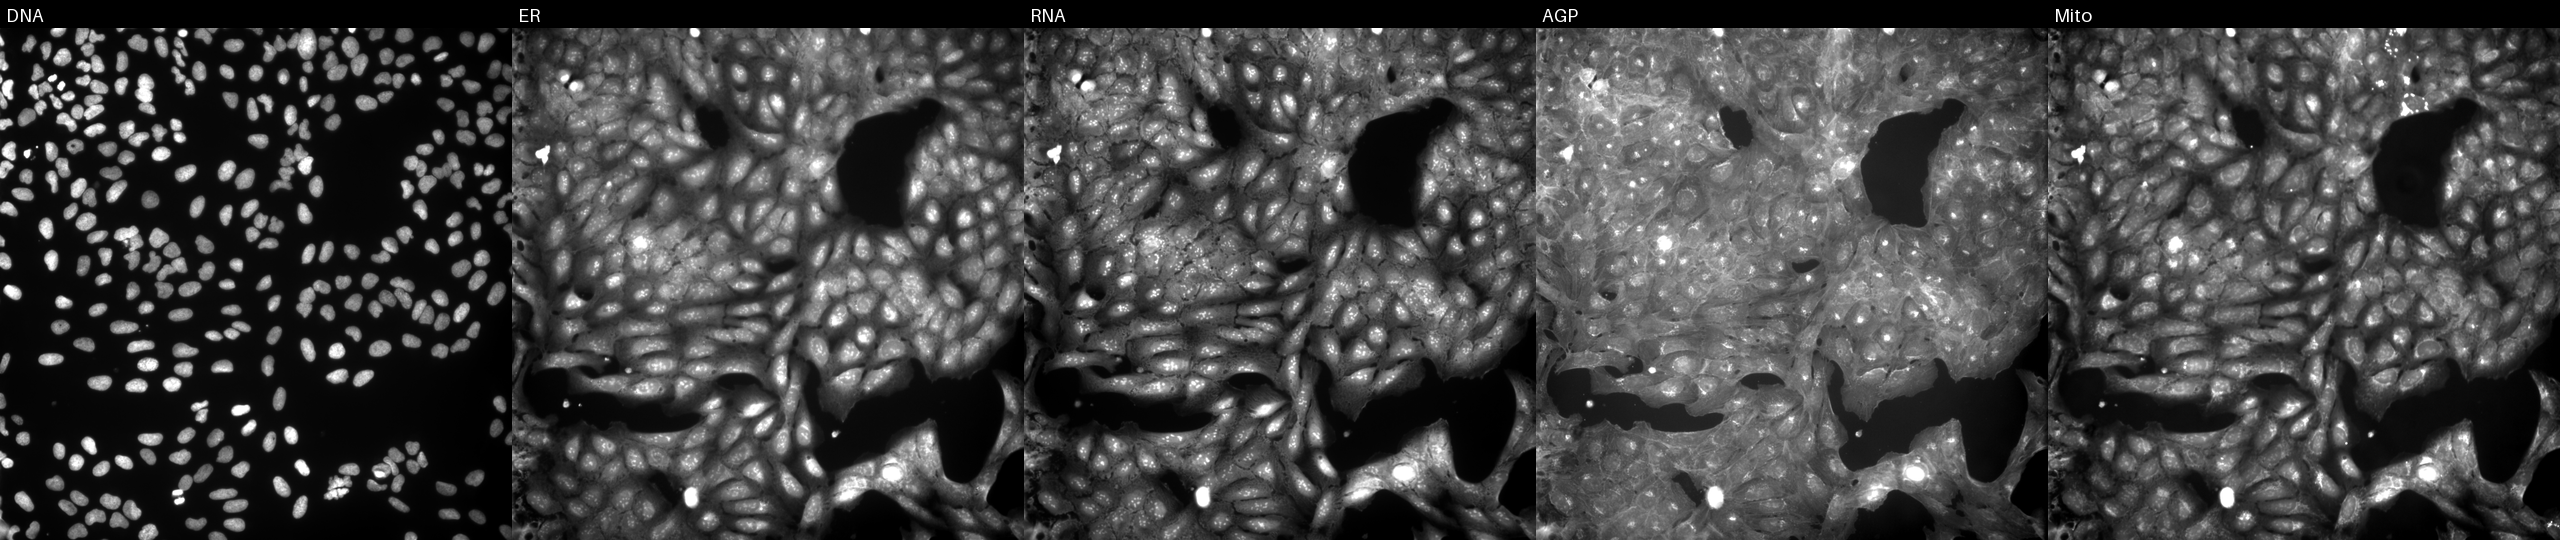
High-content fluorescence microscopy (Cell Painting). Cell line: U2OS. Perturbation: exposed to DMSO alone as a negative control (JUMP id JCP2022_033924). From left to right: Hoechst 33342, concanavalin A, SYTO 14, phalloidin and WGA, MitoTracker. Source 9, plate GR00003381, well E23.